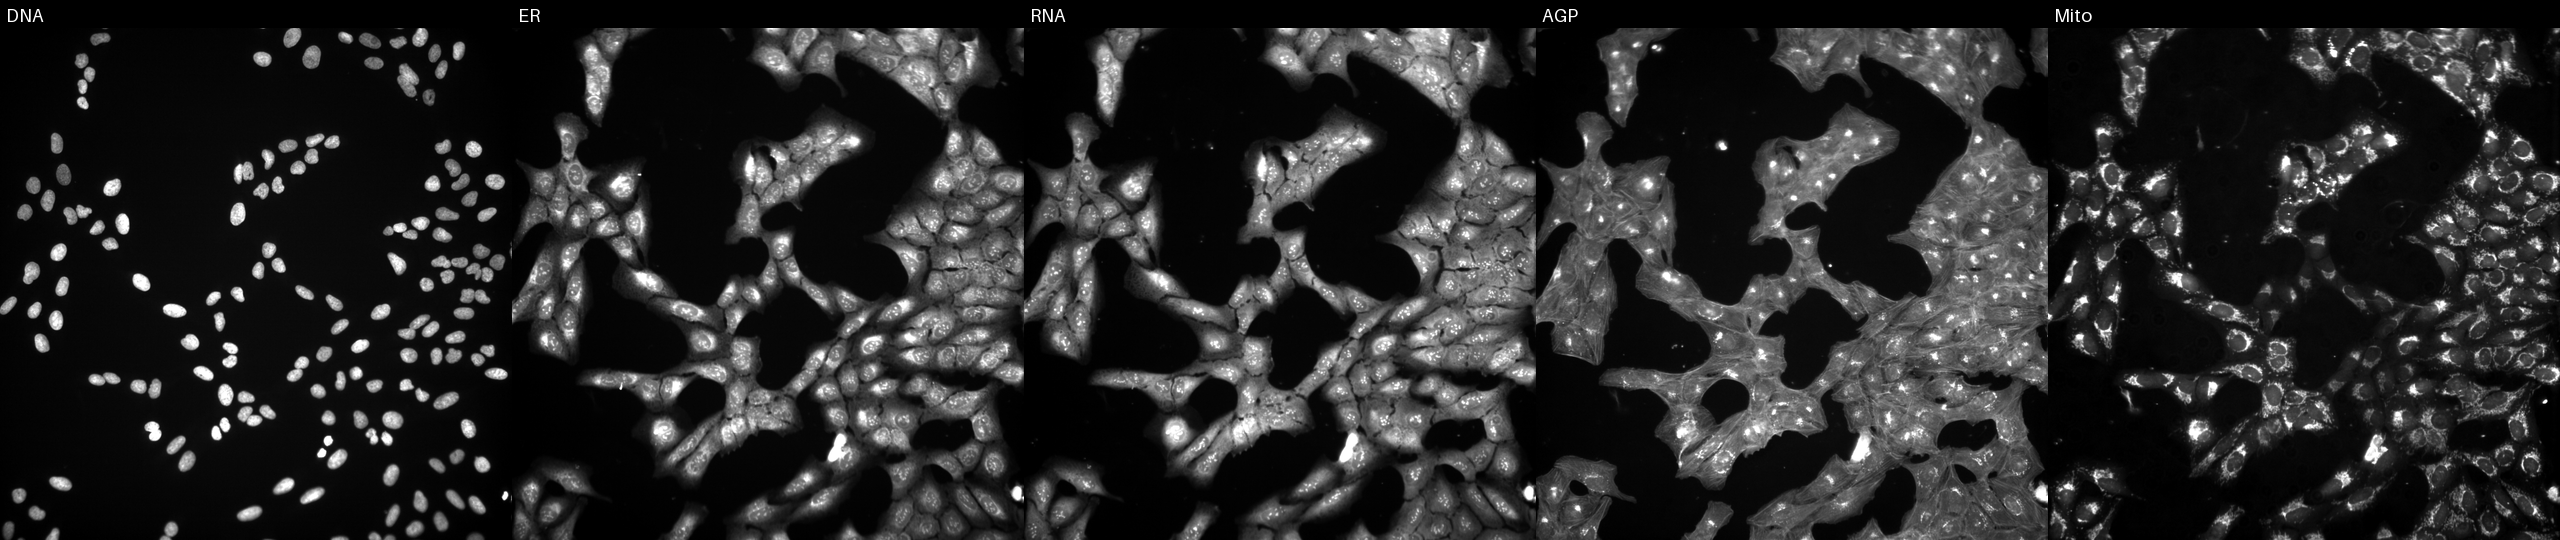
JUMP Cell Painting — TARGET2 plate. U2OS cells treated with a small-molecule compound (InChIKey WDENQIQQYWYTPO-UHFFFAOYSA-N) [SMILES: CC#CC(=O)N1CCCC1c1nc(-c2ccc(C(=O)N=c3cccc[nH]3)cc2)c2c(=N)[nH]ccn12] (JUMP id JCP2022_097998). Channels (left→right): DNA, ER, RNA, AGP, and Mito. Source 3, plate JCPQC052, well P07.